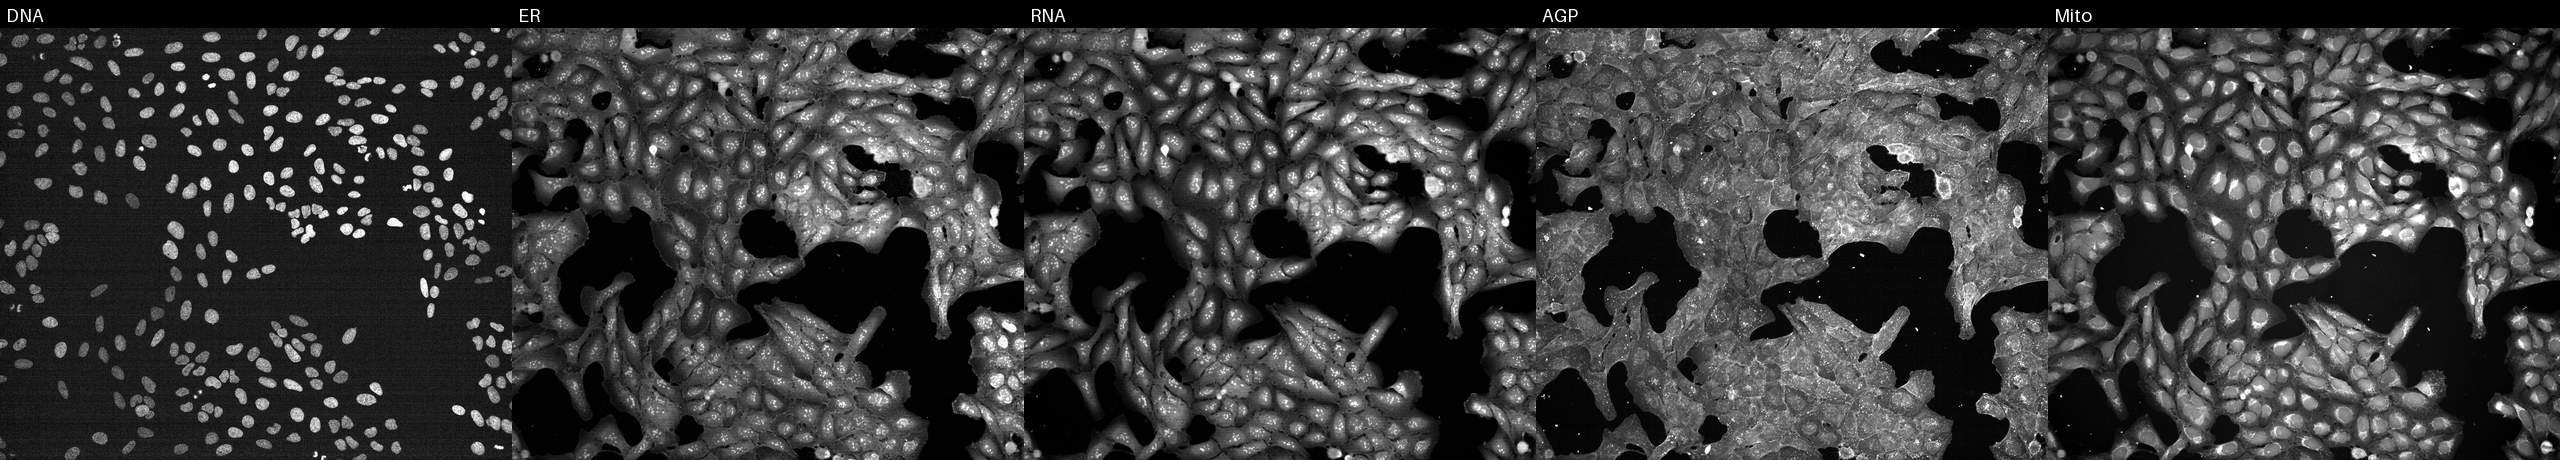
Panels show, left to right, DNA, ER, RNA, AGP, and Mito. U2OS osteosarcoma cells exposed to a small-molecule compound. Cell Painting assay, JUMP-CP dataset. Source 7, plate CP1-SC1-25, well B06.